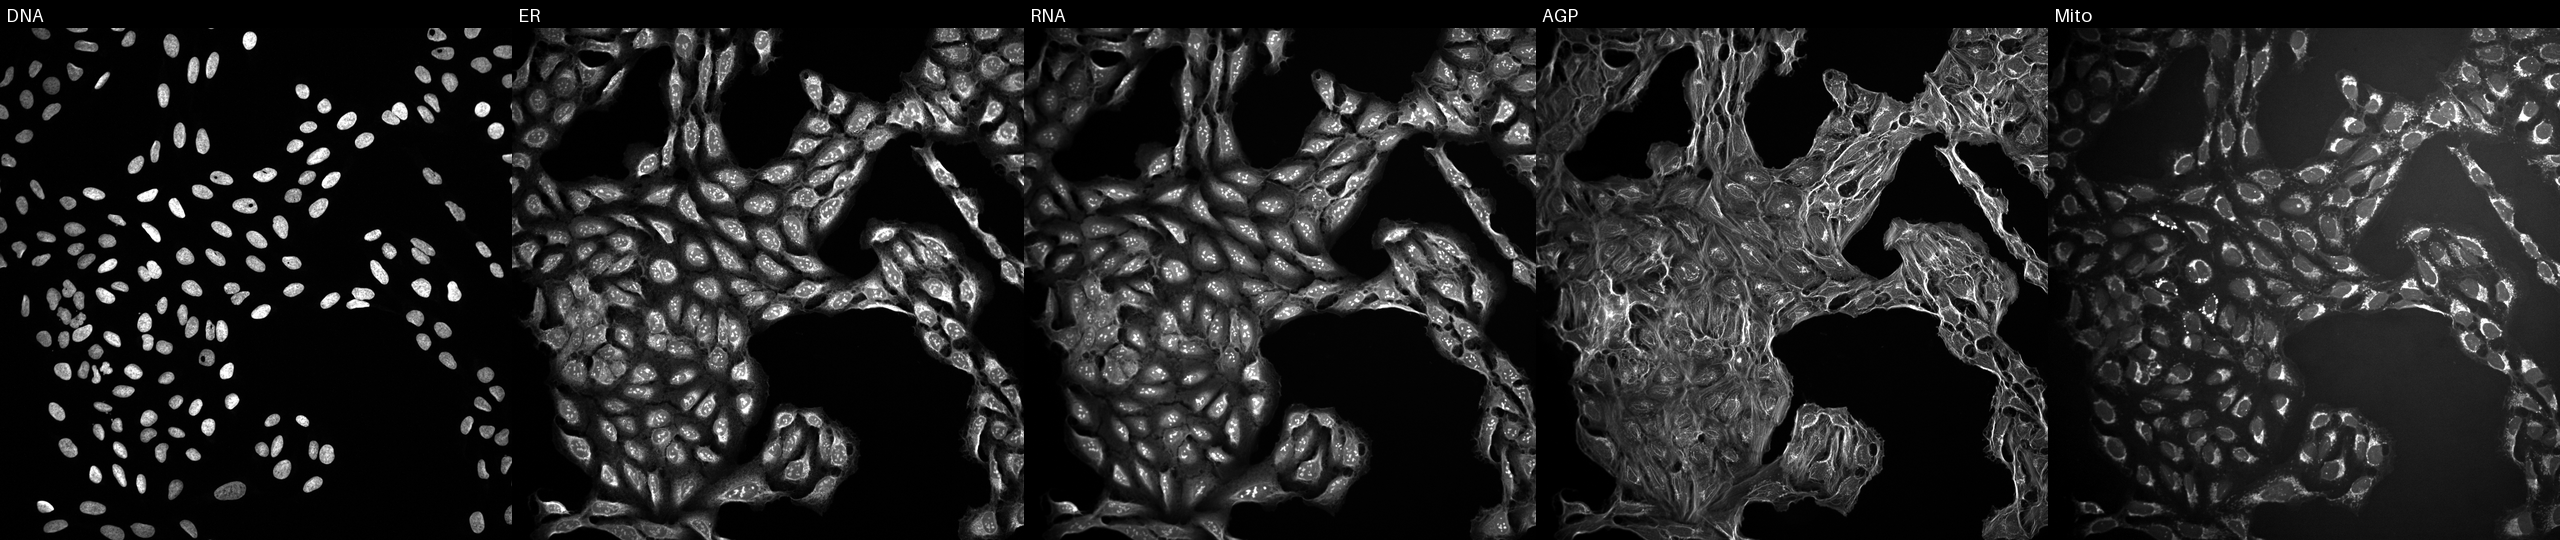
U2OS cells, Cell Painting assay, exposed to a small-molecule compound (InChIKey JZFPYUNJRRFVQU-UHFFFAOYSA-N) [SMILES: O=C(O)c1ccc[nH]c1=Nc1cccc(C(F)(F)F)c1] (JUMP id JCP2022_043099). Channels (left→right): DNA, ER, RNA, AGP, and Mito. Each panel is percentile-stretched 16-bit fluorescence.